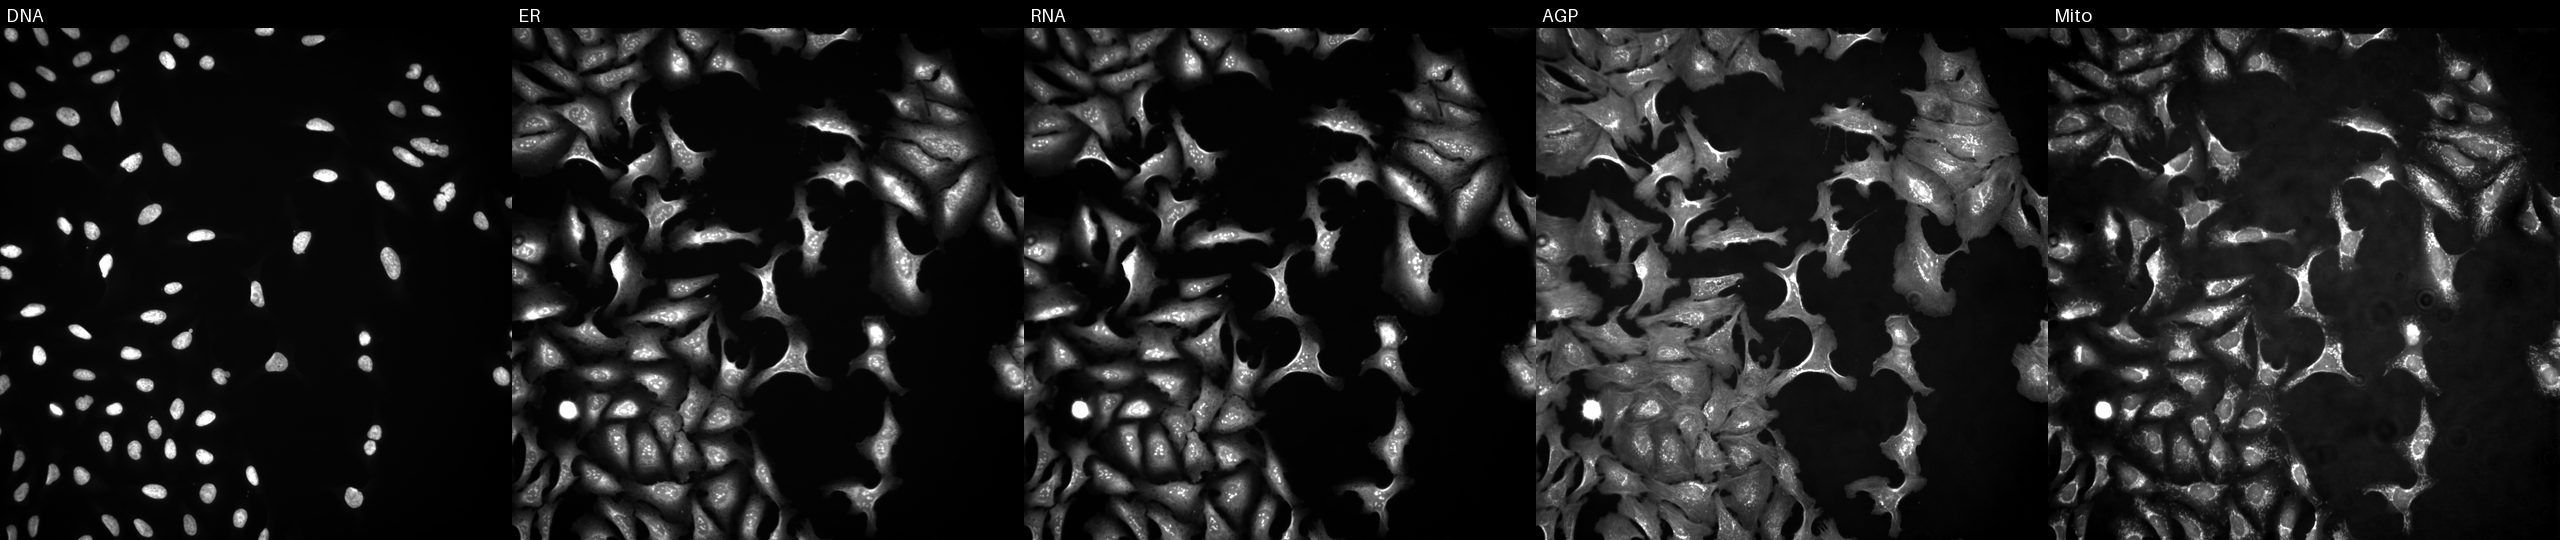
High-content fluorescence microscopy (Cell Painting). Cell line: U2OS. Perturbation: with SYK overexpressed (ORF). From left to right: Hoechst 33342, concanavalin A, SYTO 14, phalloidin and WGA, MitoTracker.